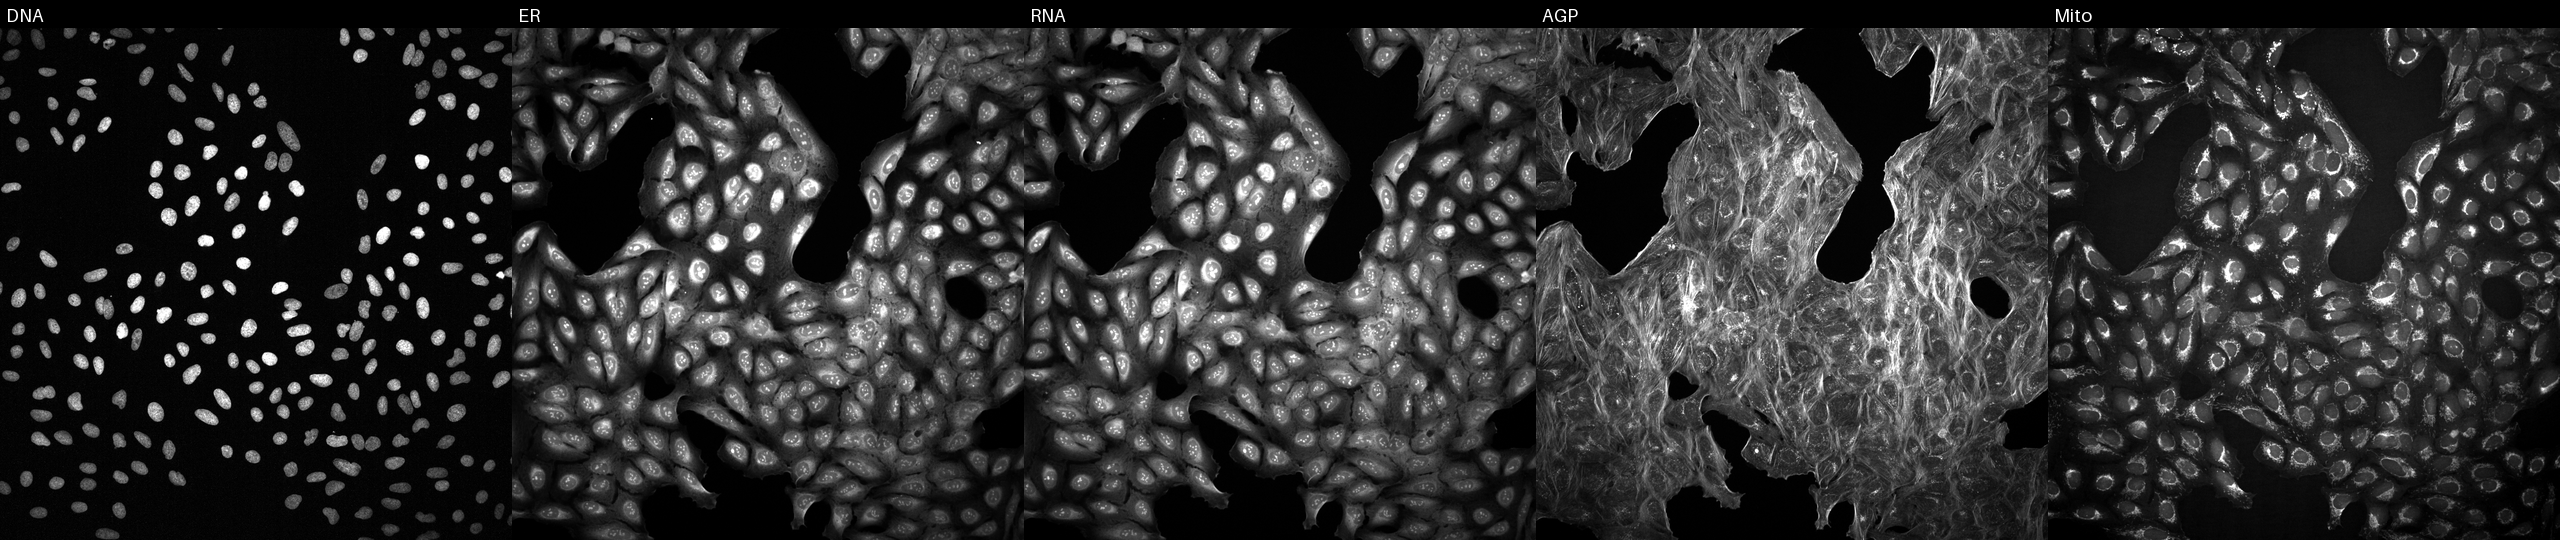
High-content fluorescence microscopy (Cell Painting). Cell line: U2OS. Perturbation: with an unidentified perturbation (not annotated in JUMP metadata). Channels (left→right): Hoechst 33342, concanavalin A, SYTO 14, phalloidin and WGA, MitoTracker.